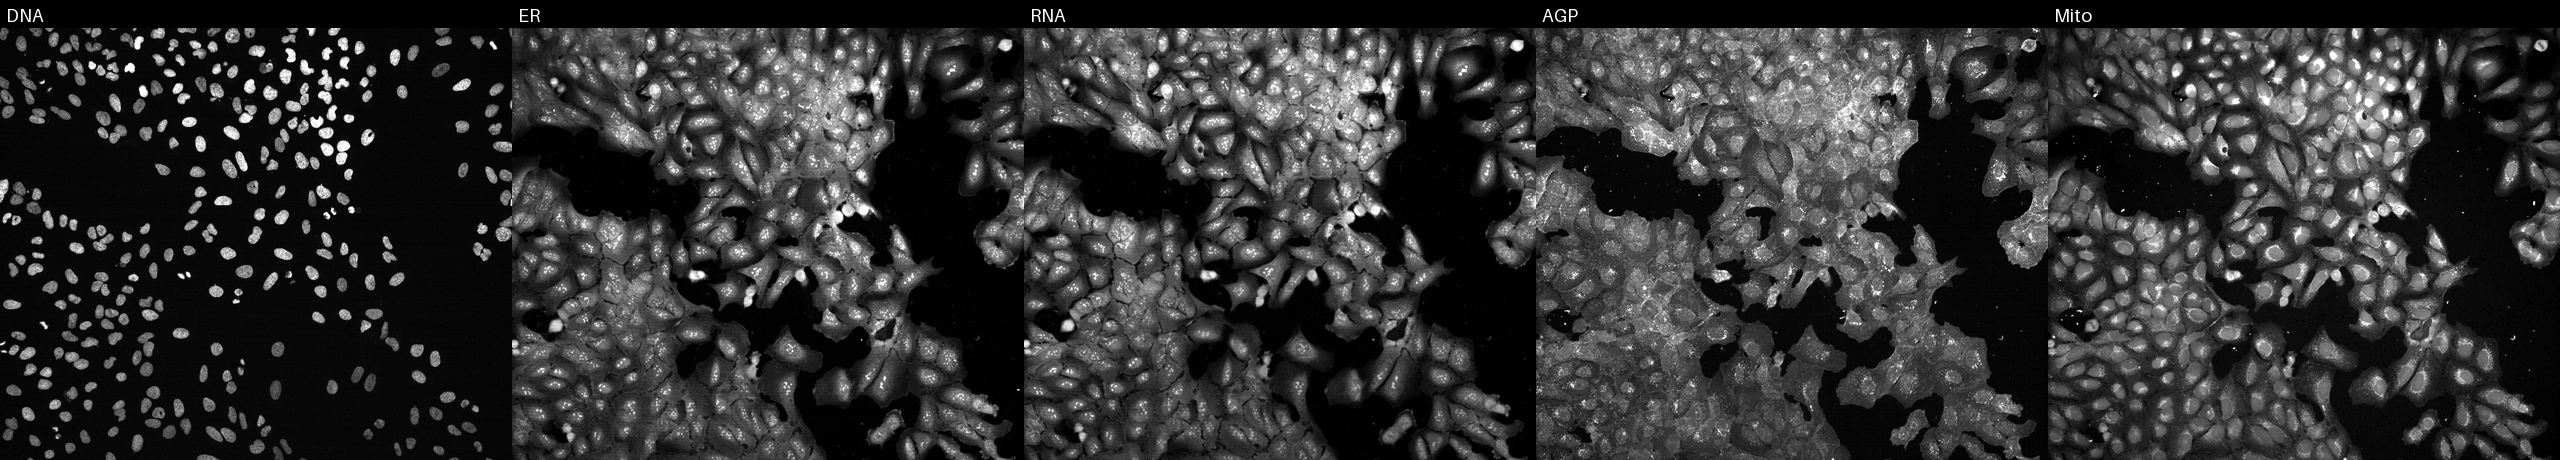
This image strip shows the five Cell Painting channels for a single field of U2OS cells CRISPR-edited to disrupt NOX3. From left to right: DNA (nuclei); ER (endoplasmic reticulum); RNA (nucleoli and cytoplasmic RNA); AGP (actin cytoskeleton, Golgi, and plasma membrane); Mito (mitochondria).